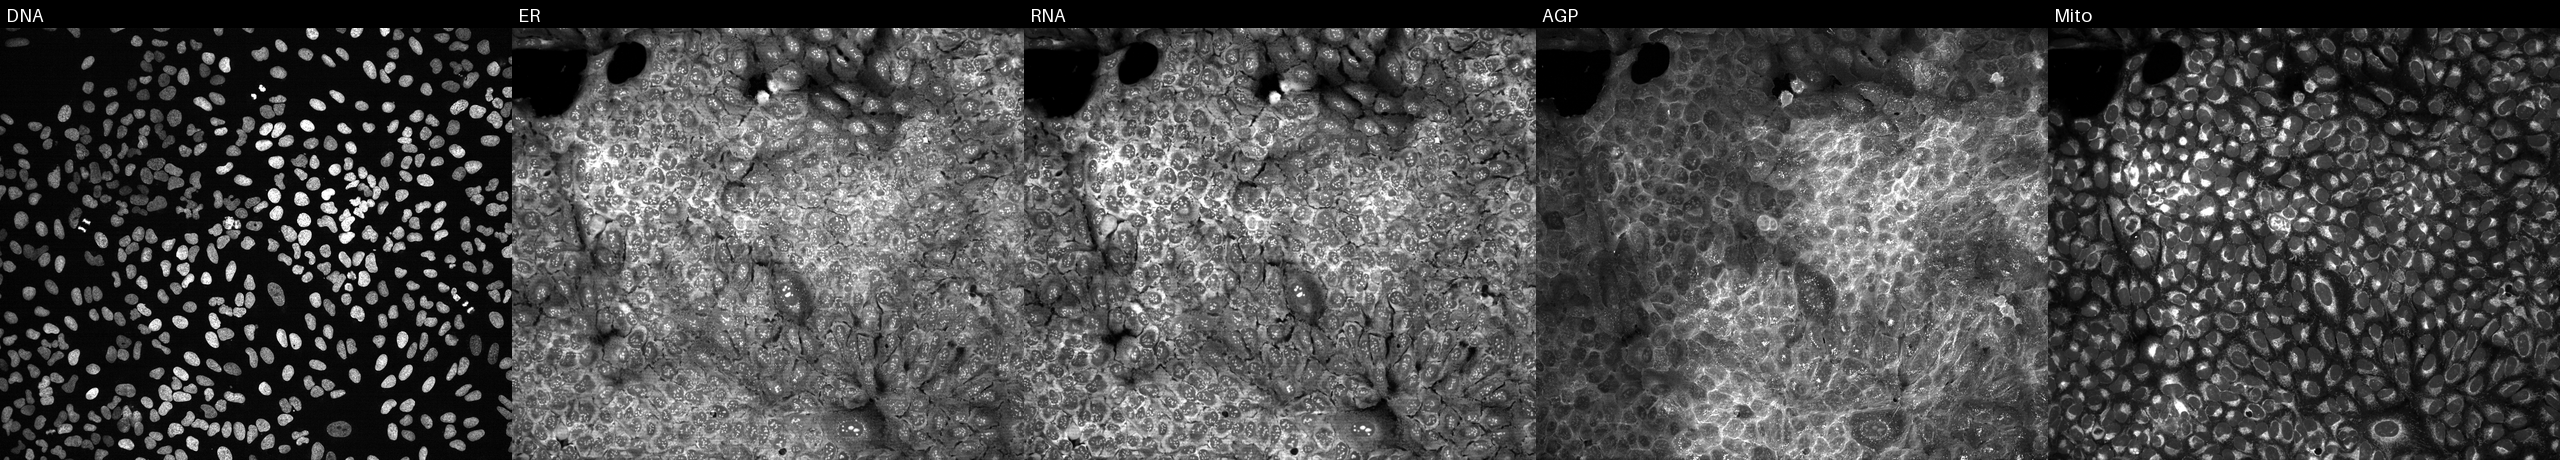
This image strip shows the five Cell Painting channels for a single field of U2OS cells with NLRP1 knocked out by CRISPR. Channels (left→right): DNA (nuclei); ER (endoplasmic reticulum); RNA (nucleoli and cytoplasmic RNA); AGP (actin cytoskeleton, Golgi, and plasma membrane); Mito (mitochondria). Source 13, plate CP-CC9-R6-19, well G21.